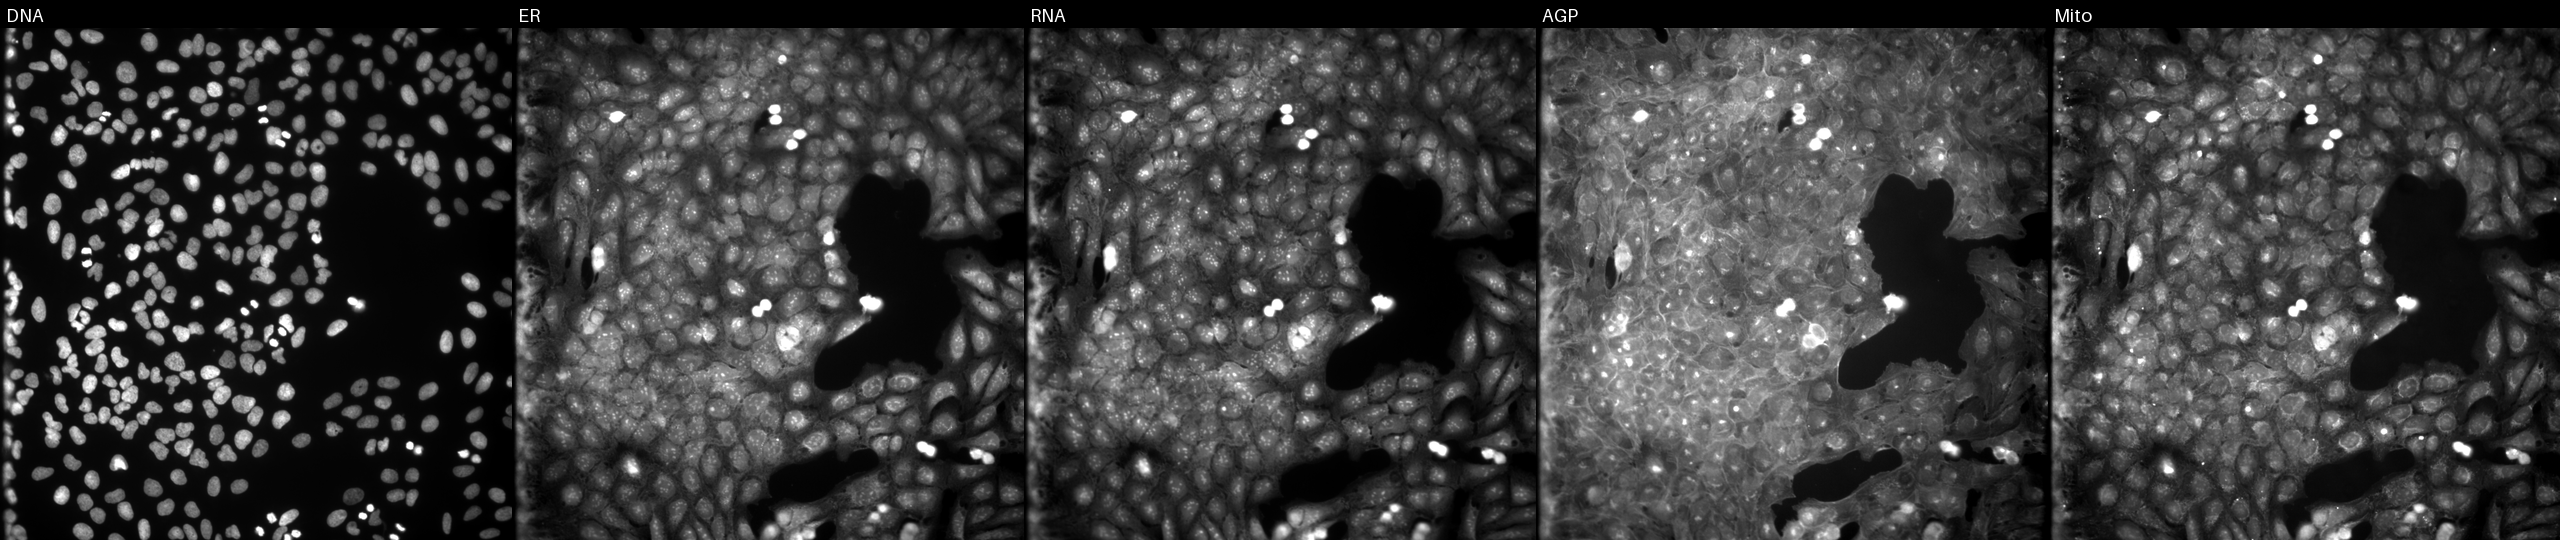
High-content fluorescence microscopy (Cell Painting). Cell line: U2OS. Perturbation: exposed to the positive-control compound aloxistatin. Panels show, left to right, Hoechst 33342, concanavalin A, SYTO 14, phalloidin and WGA, MitoTracker. Source 9, plate GR00003382, well A25.